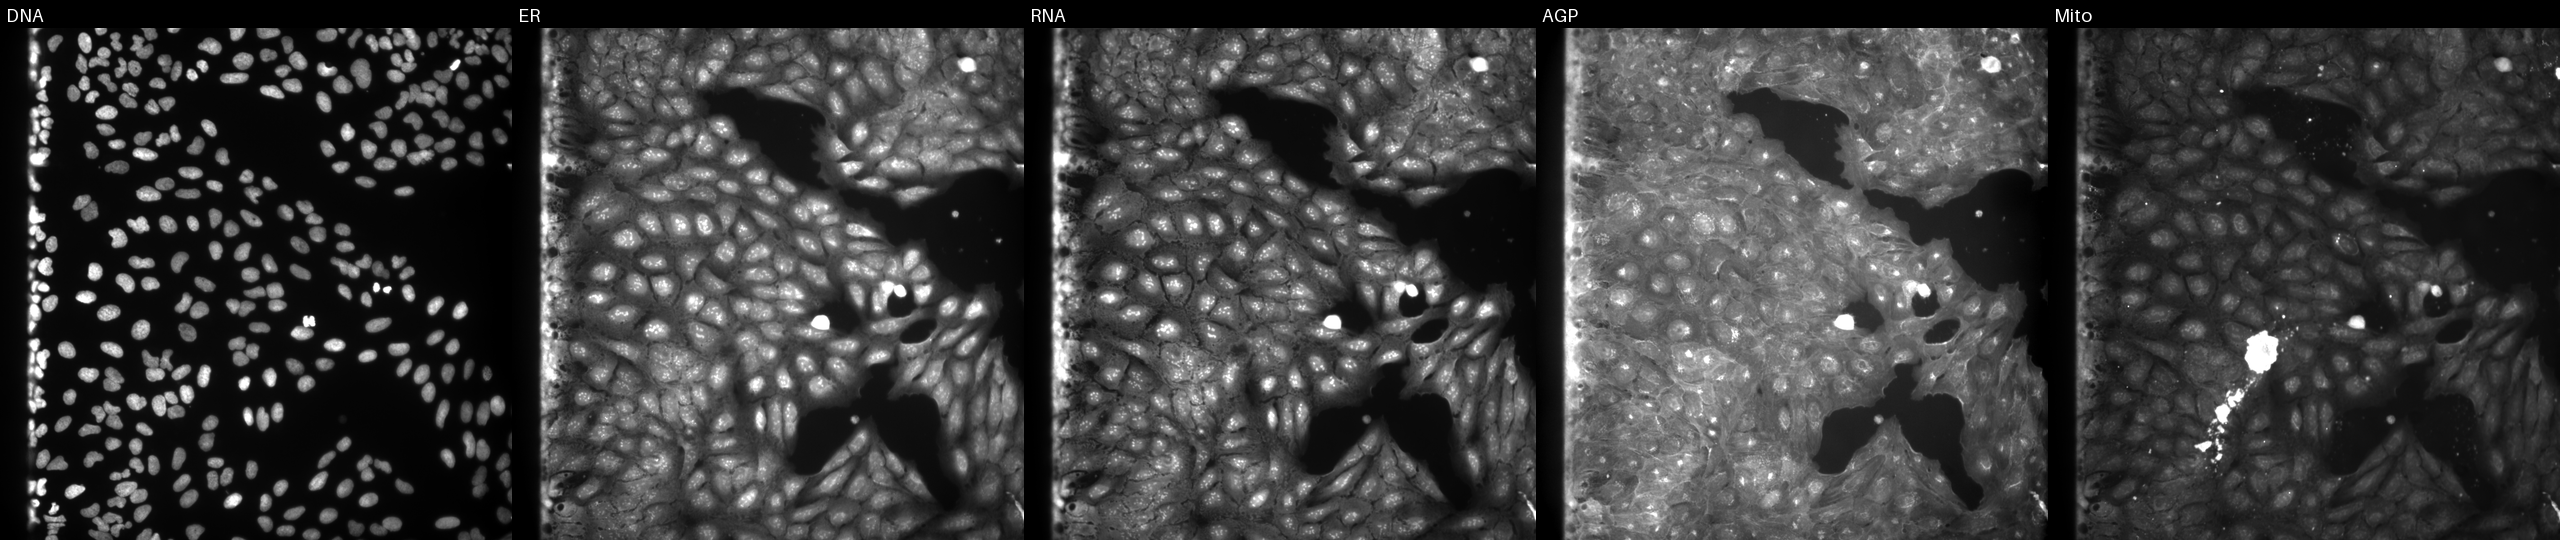
High-content fluorescence microscopy (Cell Painting). Cell line: U2OS. Perturbation: perturbed with a small-molecule compound (InChIKey BETKXQKGGUOWKV-UHFFFAOYSA-N) (JUMP id JCP2022_005846). The five panels, left to right, show DNA (nuclei); ER (endoplasmic reticulum); RNA (nucleoli and cytoplasmic RNA); AGP (actin cytoskeleton, Golgi, and plasma membrane); Mito (mitochondria).